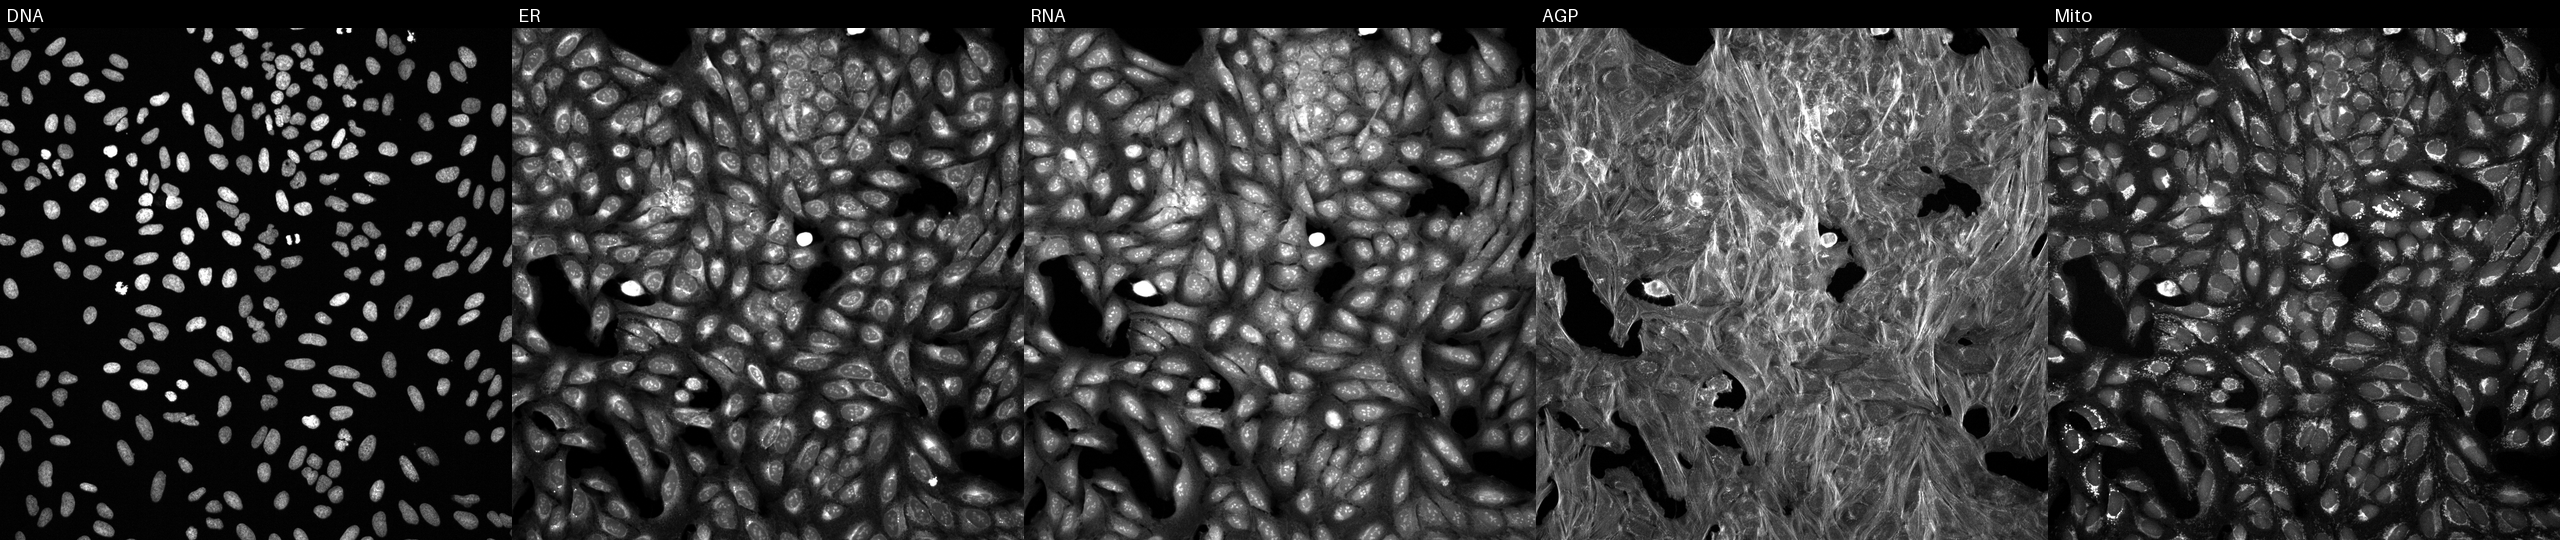
Panels show, left to right, DNA, ER, RNA, AGP, and Mito. U2OS osteosarcoma cells perturbed with a small-molecule compound (InChIKey BGVLELSCIHASRV-UHFFFAOYSA-N) (JUMP id JCP2022_006270). Cell Painting assay, JUMP-CP dataset.